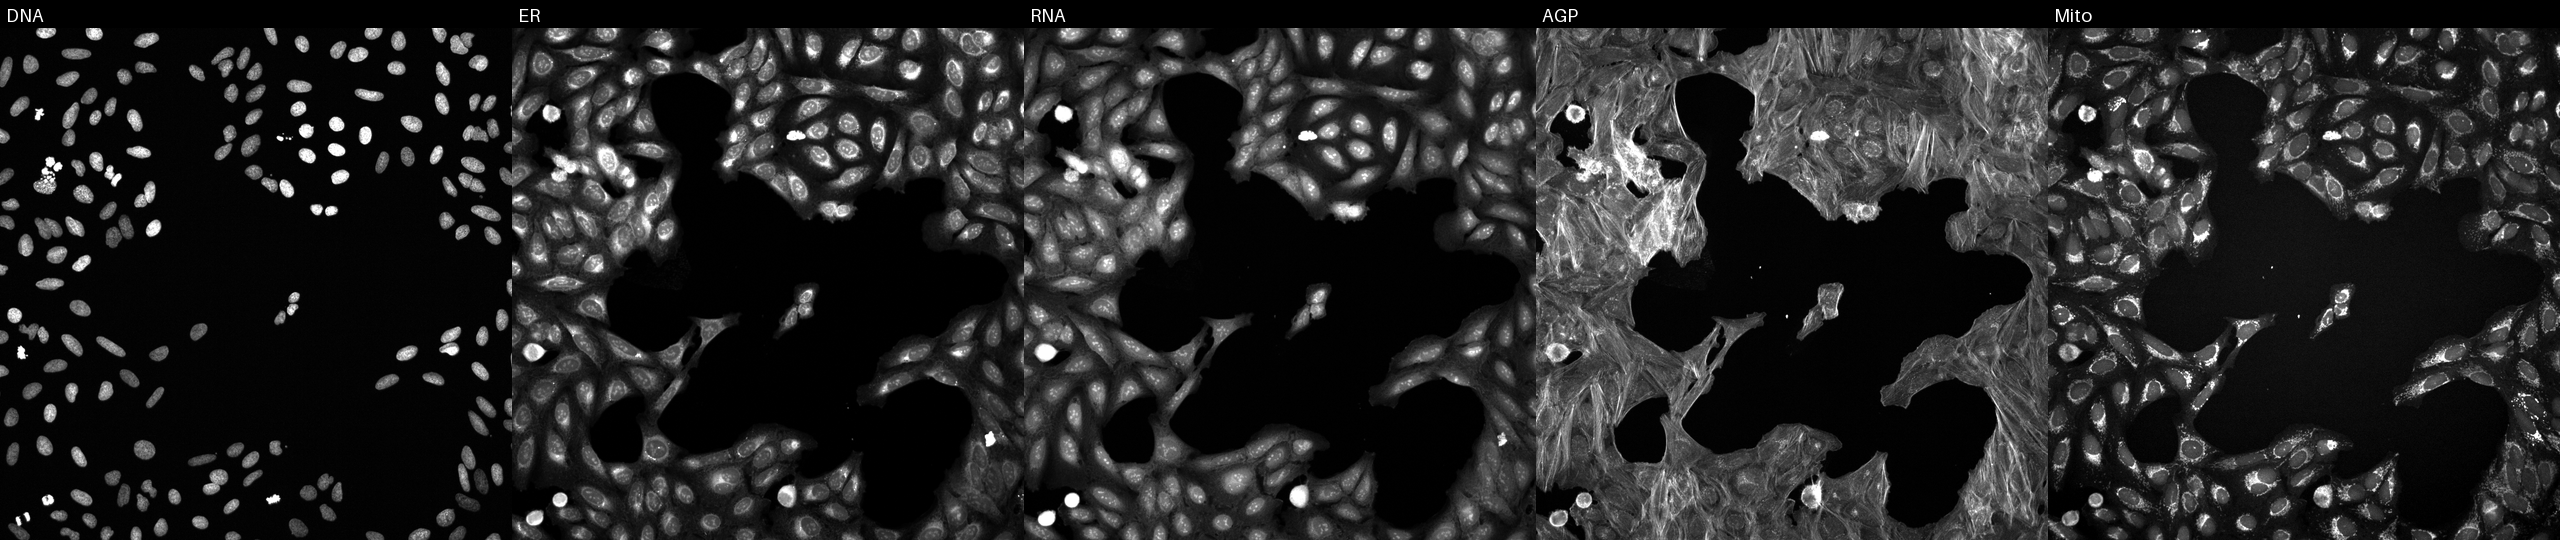
JUMP Cell Painting — TARGET2 plate. U2OS cells exposed to DMSO alone as a negative control (JUMP id JCP2022_033924). Channels (left→right): Hoechst 33342, concanavalin A, SYTO 14, phalloidin and WGA, MitoTracker. Source 6, plate 110000293081, well D18.